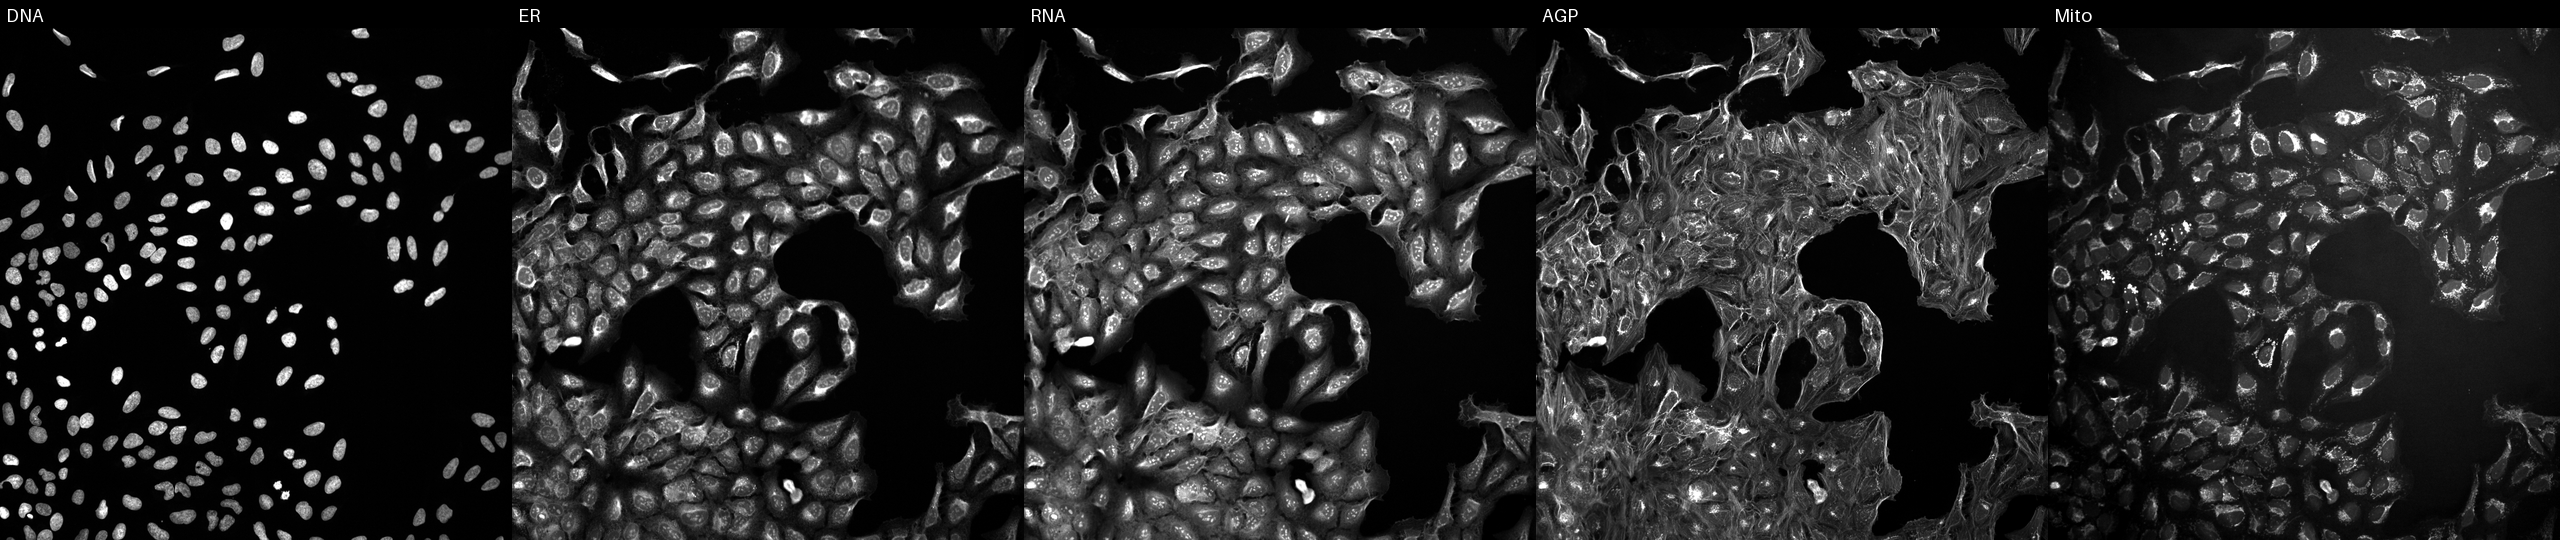
Five-channel Cell Painting image of U2OS cells untreated (empty-well control) (JUMP id JCP2022_999999). Channels (left→right): DNA, ER, RNA, AGP, and Mito. Source 10, plate Dest210531-152324, well K13.